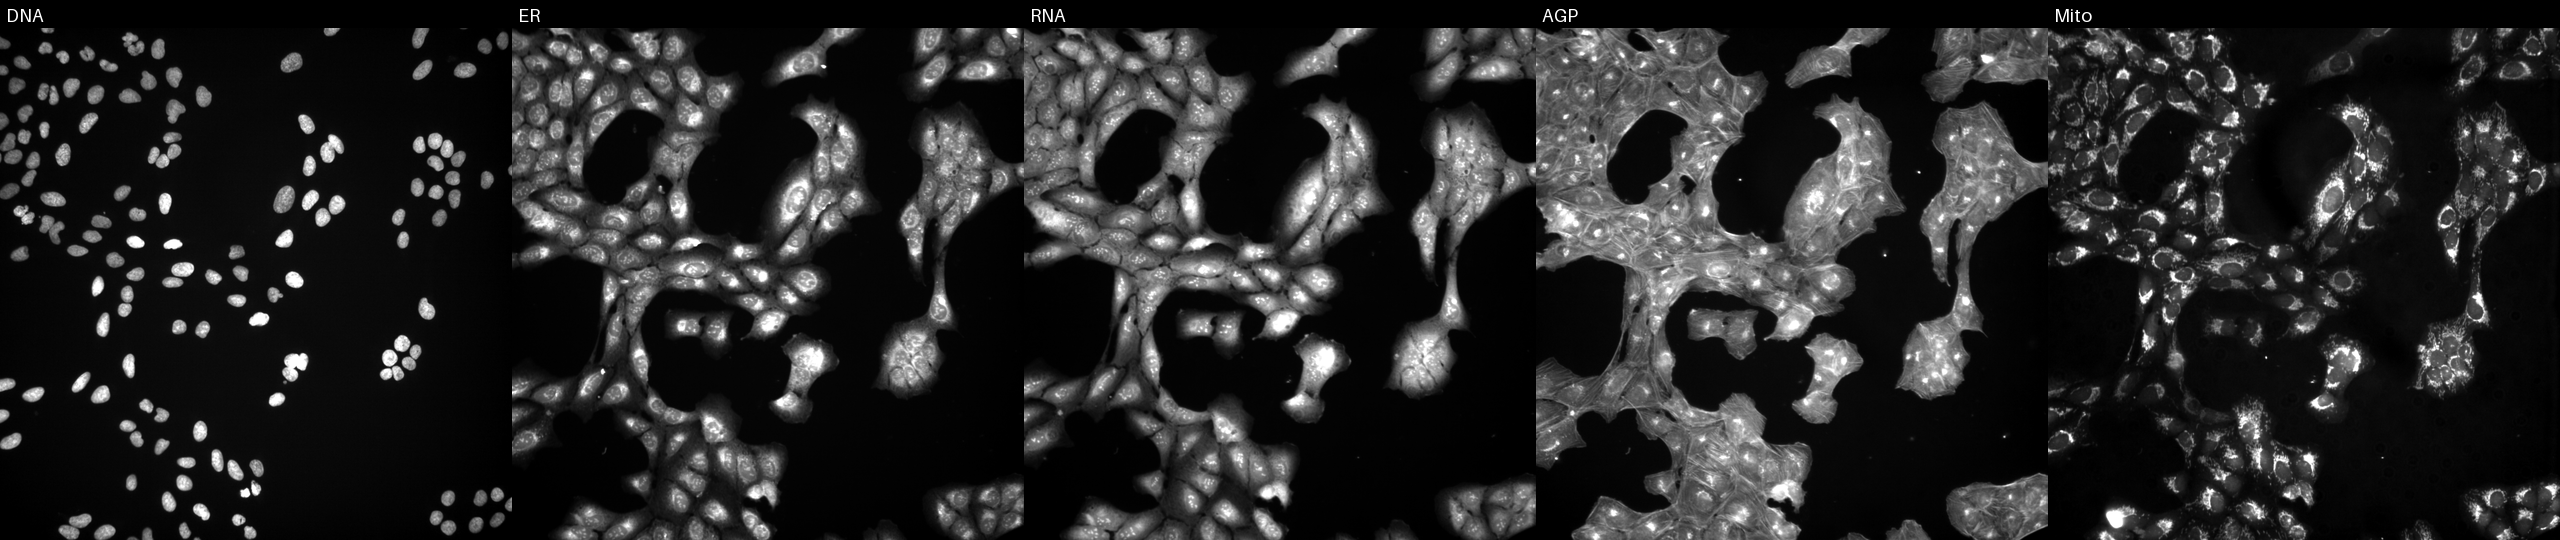
From left to right: DNA (nuclei); ER (endoplasmic reticulum); RNA (nucleoli and cytoplasmic RNA); AGP (actin cytoskeleton, Golgi, and plasma membrane); Mito (mitochondria). U2OS osteosarcoma cells perturbed with a small-molecule compound (InChIKey HWHLPVGTWGOCJO-UHFFFAOYSA-N) (JUMP id JCP2022_033012). Cell Painting assay, JUMP-CP dataset. Source 3, plate JCPQC053, well O20.